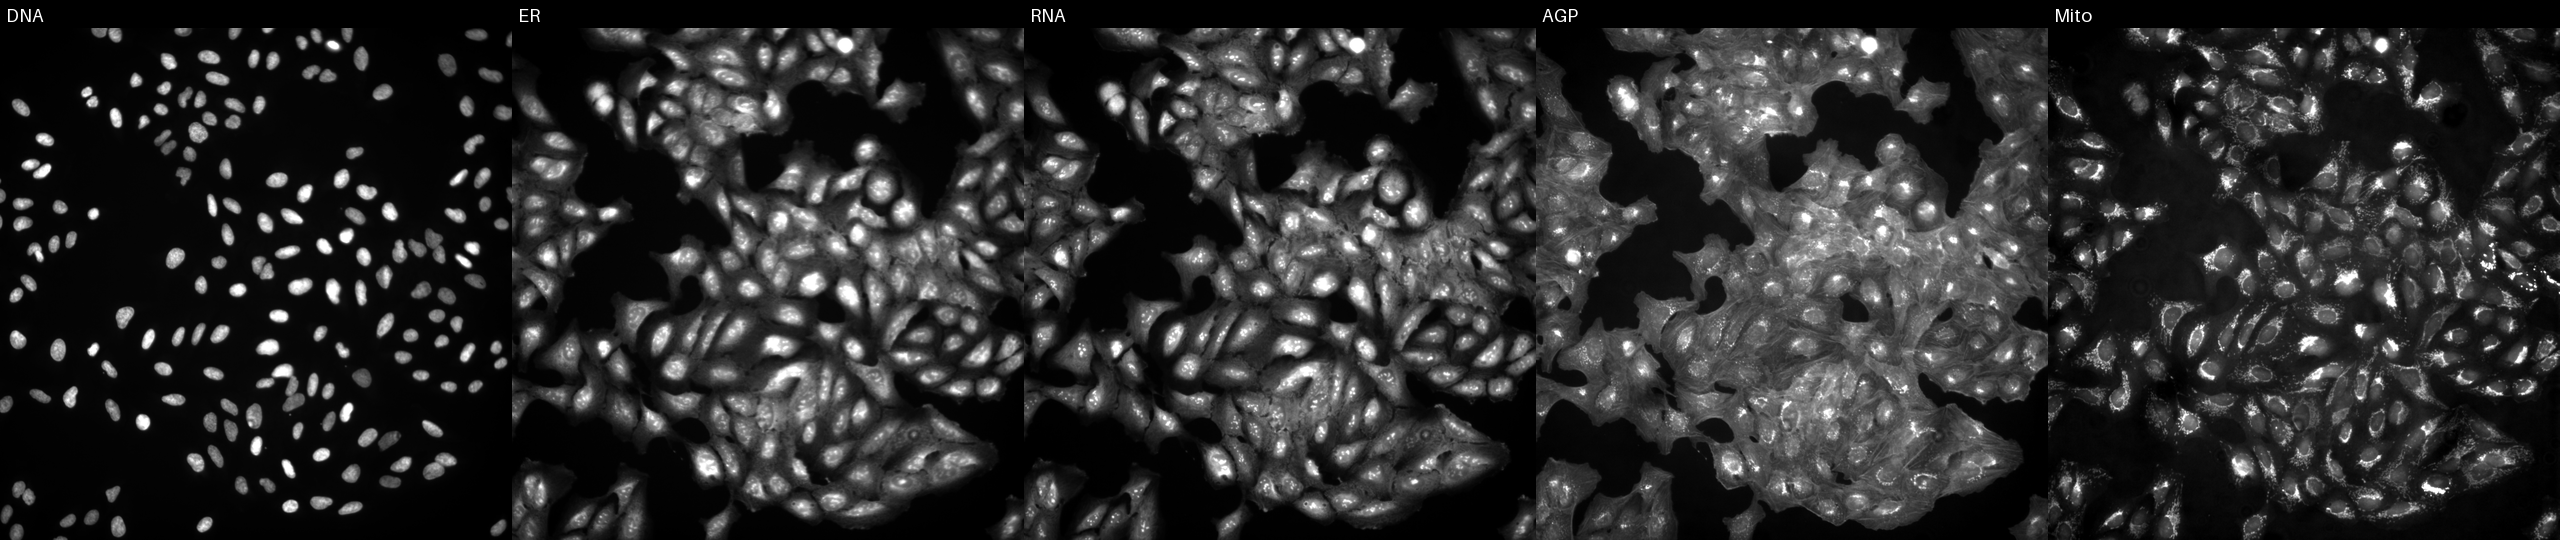
High-content fluorescence microscopy (Cell Painting). Cell line: U2OS. Perturbation: in an empty control well (no perturbation) (JUMP id JCP2022_999999). Panels show, left to right, DNA, ER, RNA, AGP, and Mito.